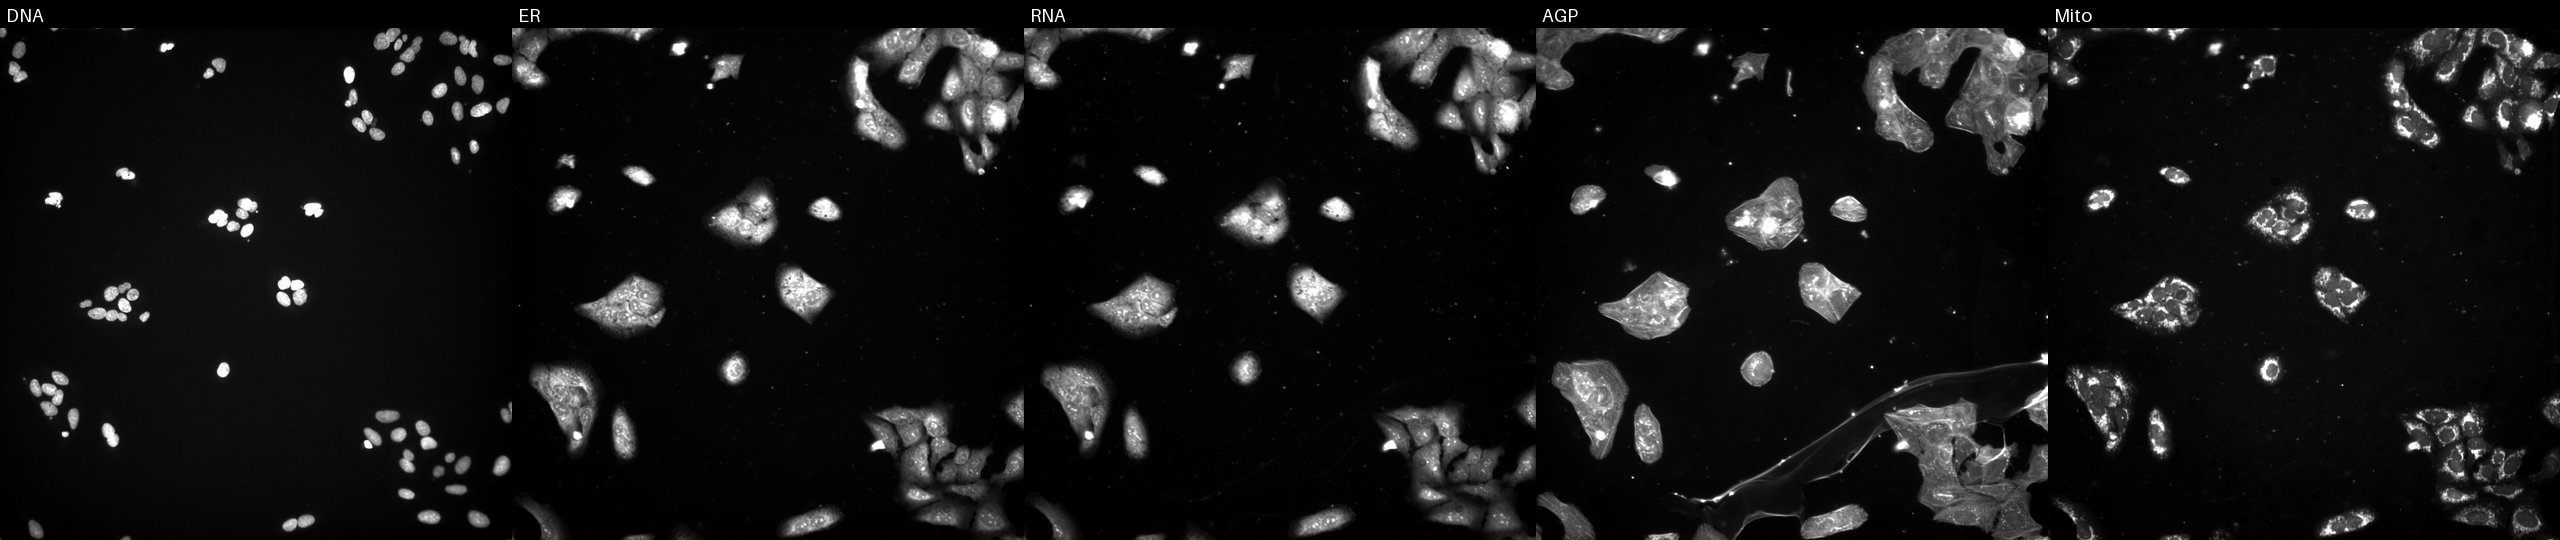
Panels show, left to right, DNA, ER, RNA, AGP, and Mito. U2OS osteosarcoma cells treated with a small-molecule compound (InChIKey CWHUFRVAEUJCEF-UHFFFAOYSA-N) [SMILES: N=c1cc(C(F)(F)F)c(-c2cc(N3CCOCC3)nc(N3CCOCC3)n2)c[nH]1]. Cell Painting assay, JUMP-CP dataset.